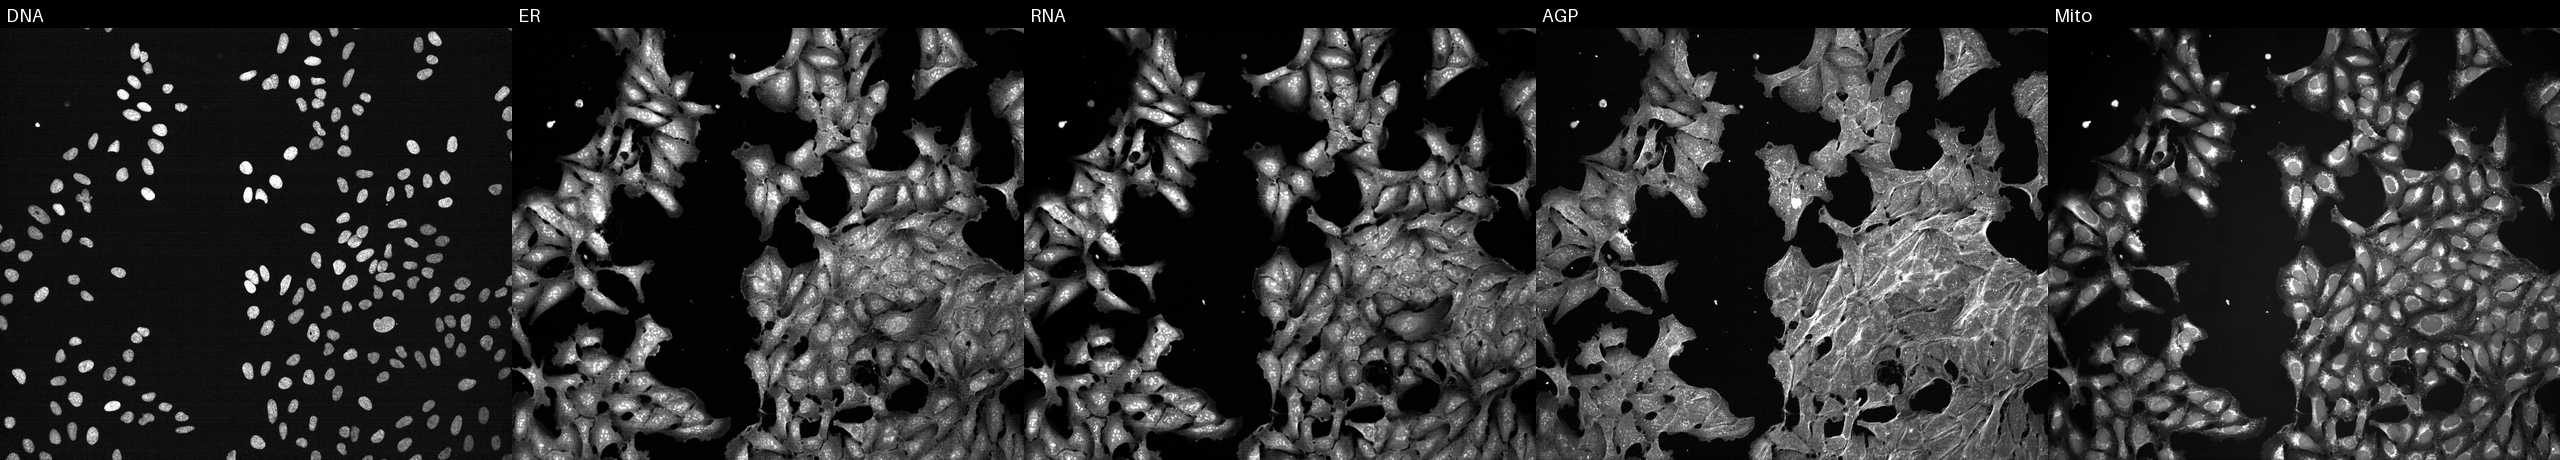
JUMP Cell Painting — TARGET2 plate. U2OS cells exposed to a small-molecule compound (InChIKey NMUSYJAQQFHJEW-UHFFFAOYSA-N). From left to right: DNA, ER, RNA, AGP, and Mito.